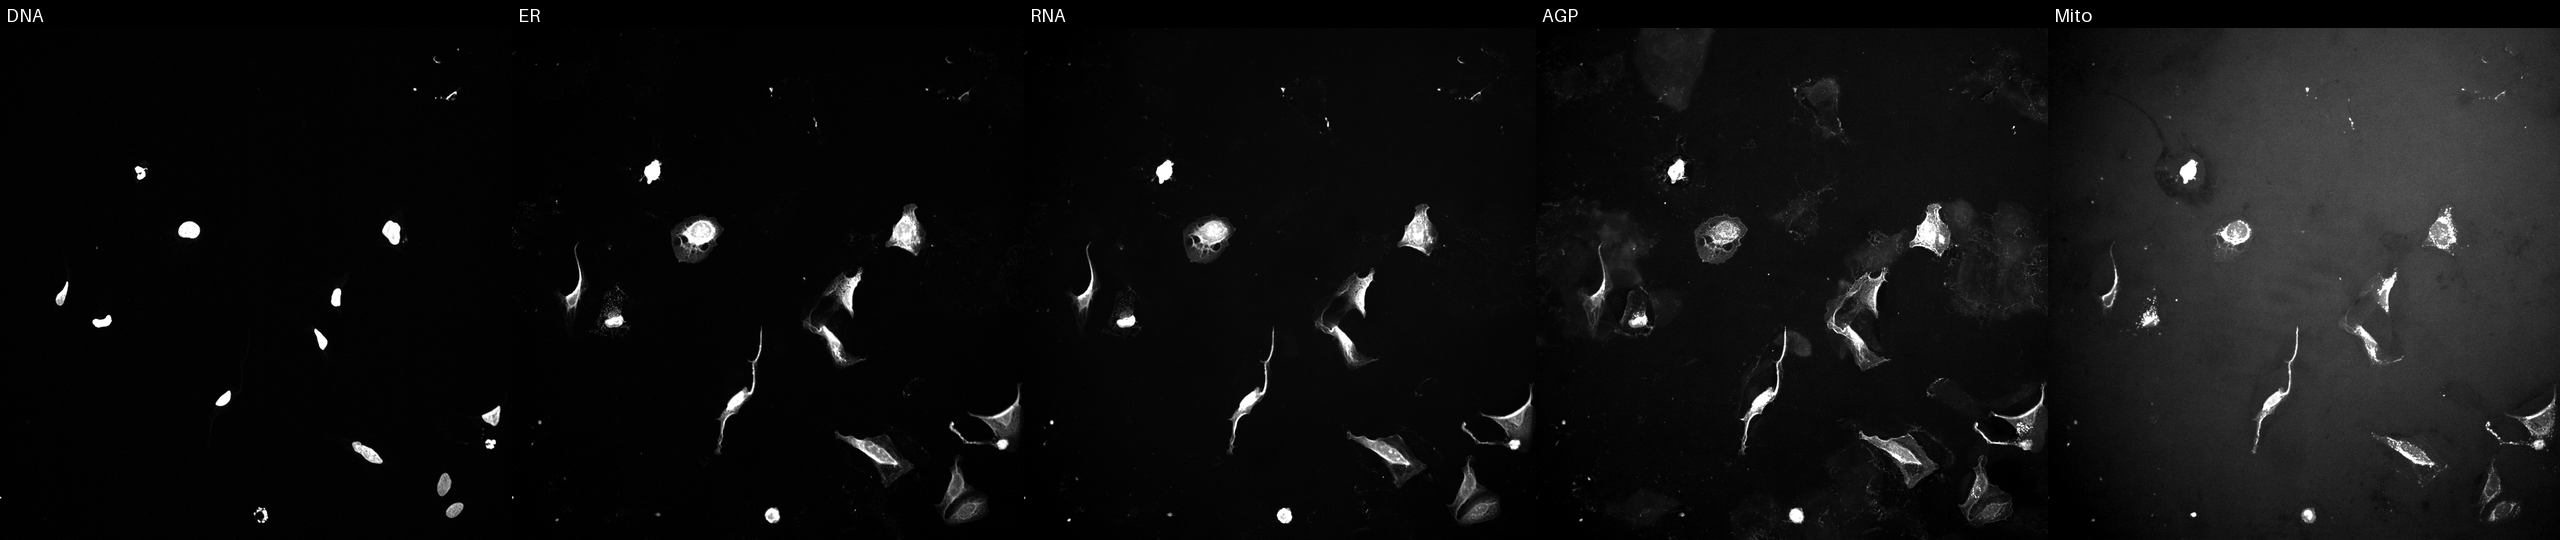
JUMP Cell Painting — TARGET2 plate. U2OS cells exposed to a small-molecule compound (InChIKey AYCPARAPKDAOEN-UHFFFAOYSA-N). The five panels, left to right, show DNA, ER, RNA, AGP, and Mito. Source 10, plate Dest210803-153958, well M11.